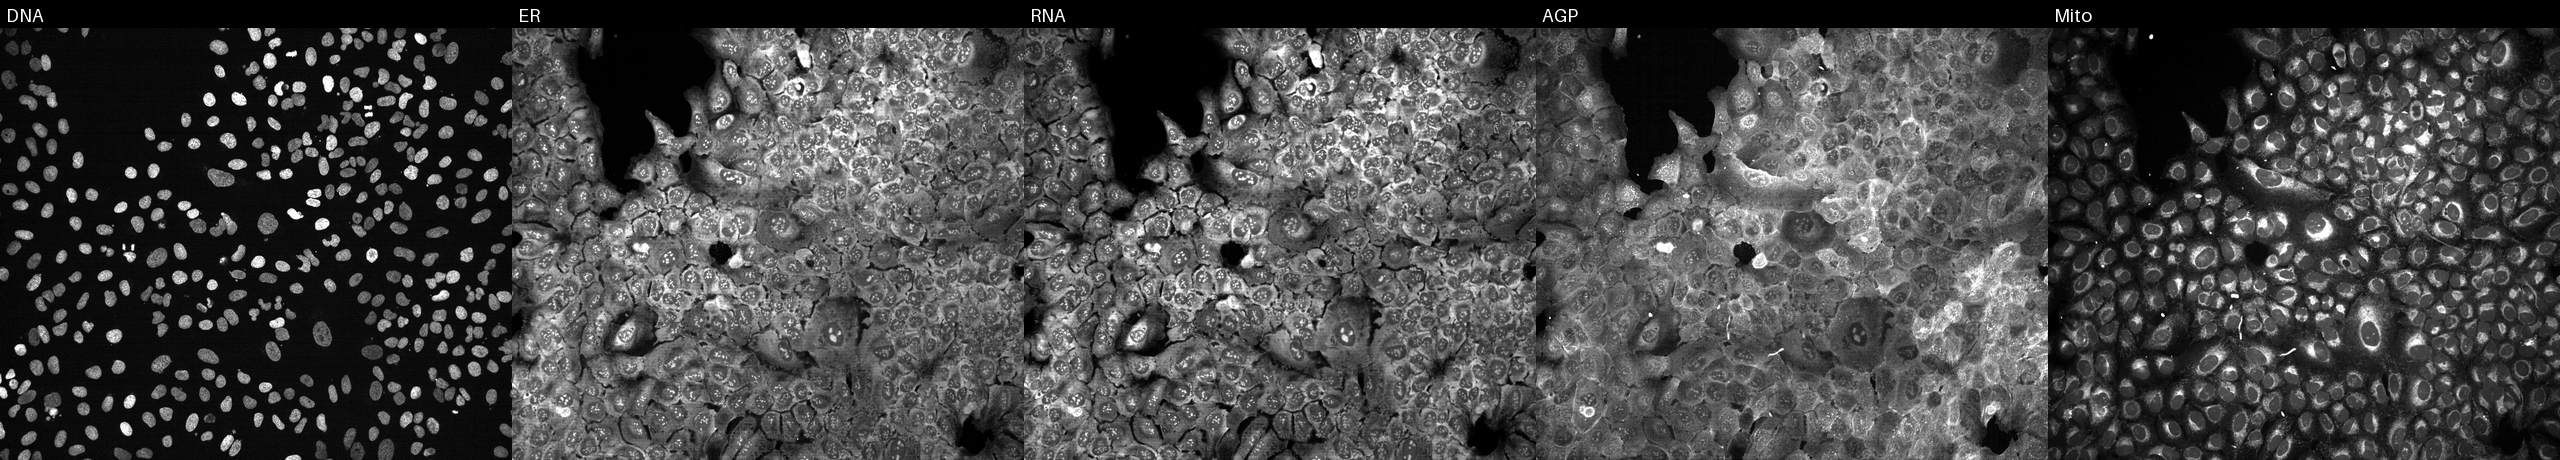
From left to right: DNA (nuclei); ER (endoplasmic reticulum); RNA (nucleoli and cytoplasmic RNA); AGP (actin cytoskeleton, Golgi, and plasma membrane); Mito (mitochondria). U2OS osteosarcoma cells following CRISPR knockout of CHAT. Cell Painting assay, JUMP-CP dataset.